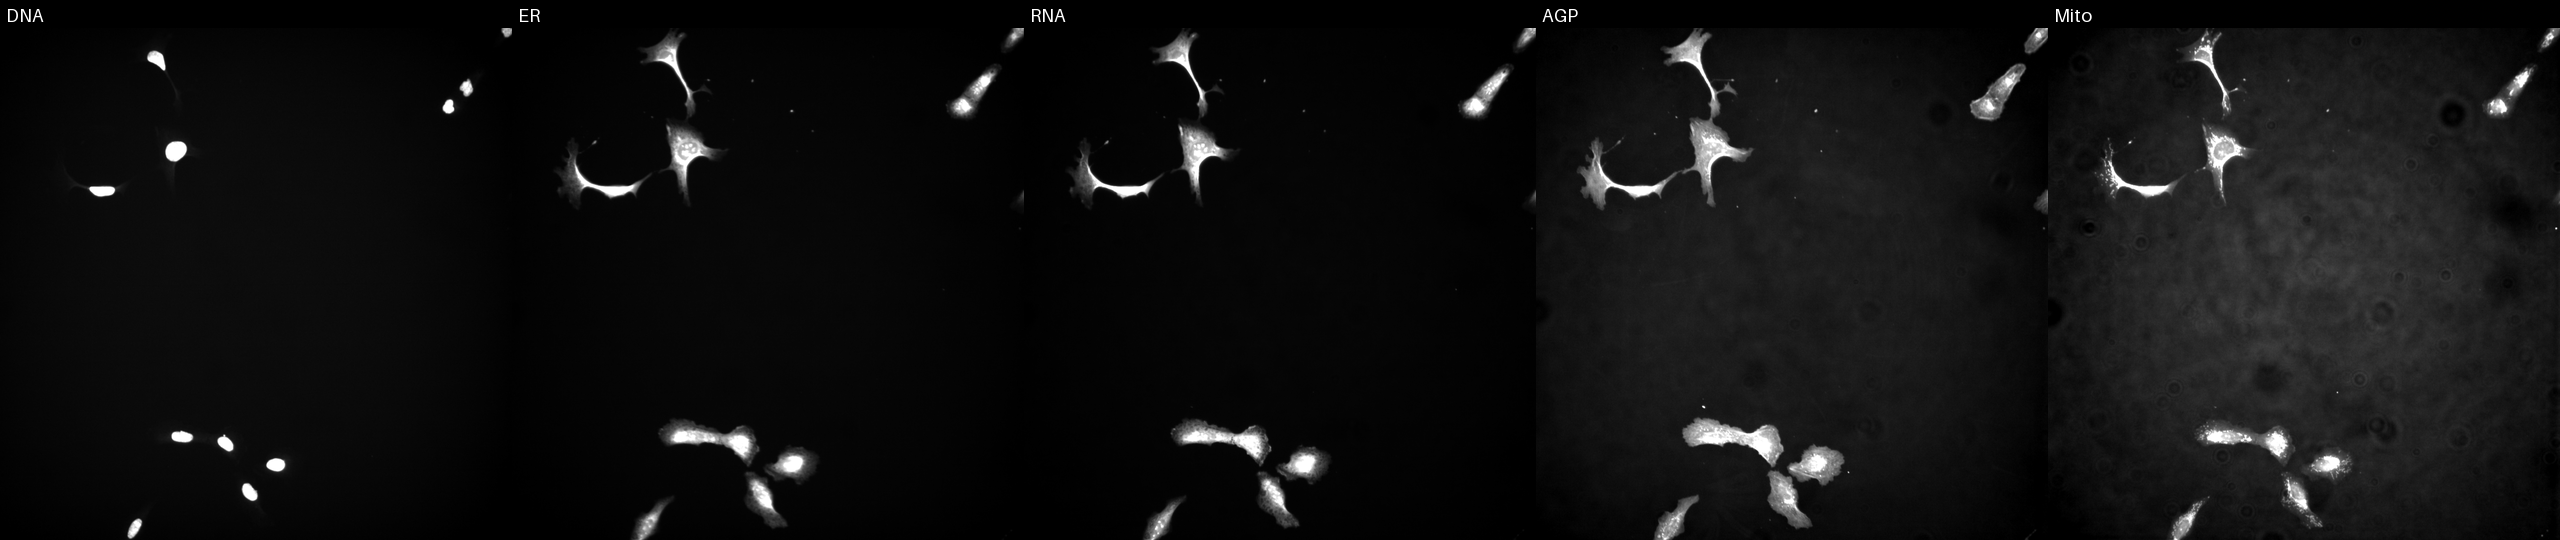
Panels show, left to right, DNA, ER, RNA, AGP, and Mito. U2OS osteosarcoma cells transduced with an ORF construct for TK2 (JUMP id JCP2022_910433). Cell Painting assay, JUMP-CP dataset.